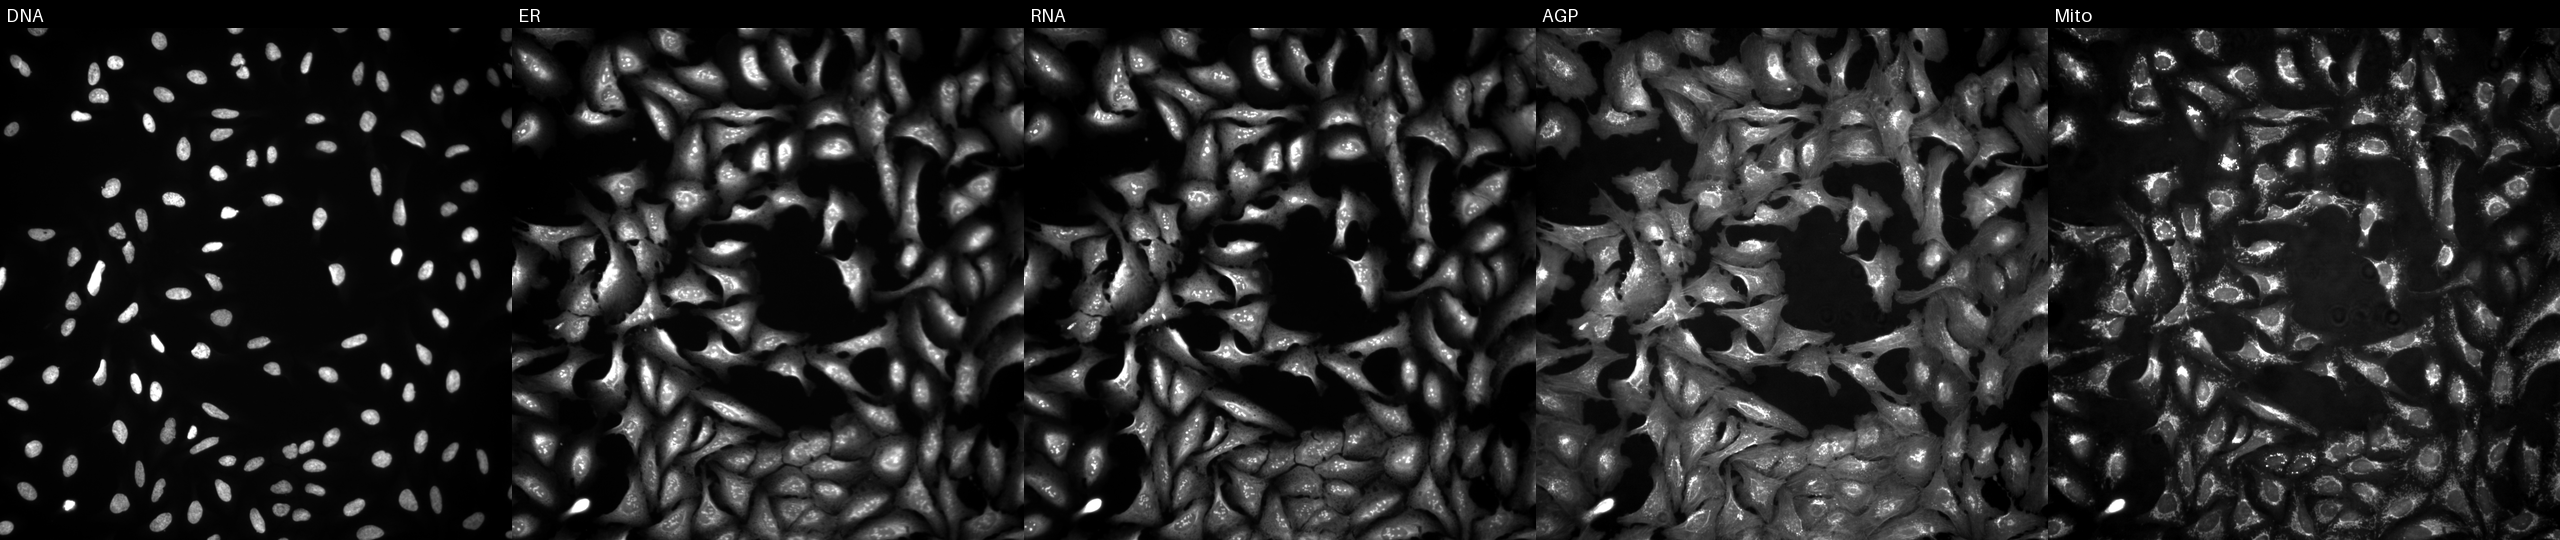
High-content fluorescence microscopy (Cell Painting). Cell line: U2OS. Perturbation: with PTHLH overexpressed (ORF). From left to right: DNA (nuclei); ER (endoplasmic reticulum); RNA (nucleoli and cytoplasmic RNA); AGP (actin cytoskeleton, Golgi, and plasma membrane); Mito (mitochondria).